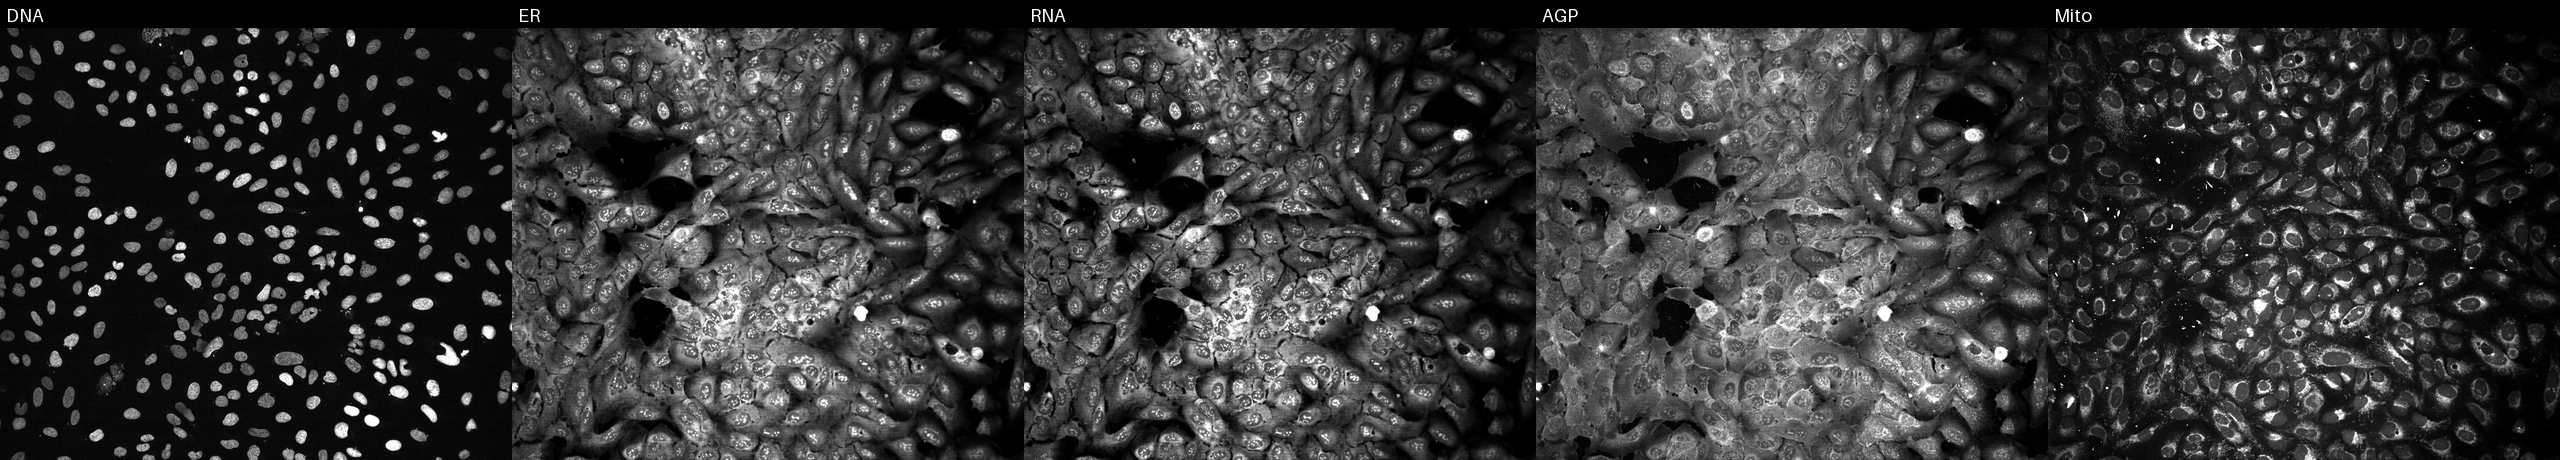
Five-channel Cell Painting image of U2OS cells with ARL2 knocked out by CRISPR (JUMP id JCP2022_800586). Panels show, left to right, DNA (nuclei); ER (endoplasmic reticulum); RNA (nucleoli and cytoplasmic RNA); AGP (actin cytoskeleton, Golgi, and plasma membrane); Mito (mitochondria).